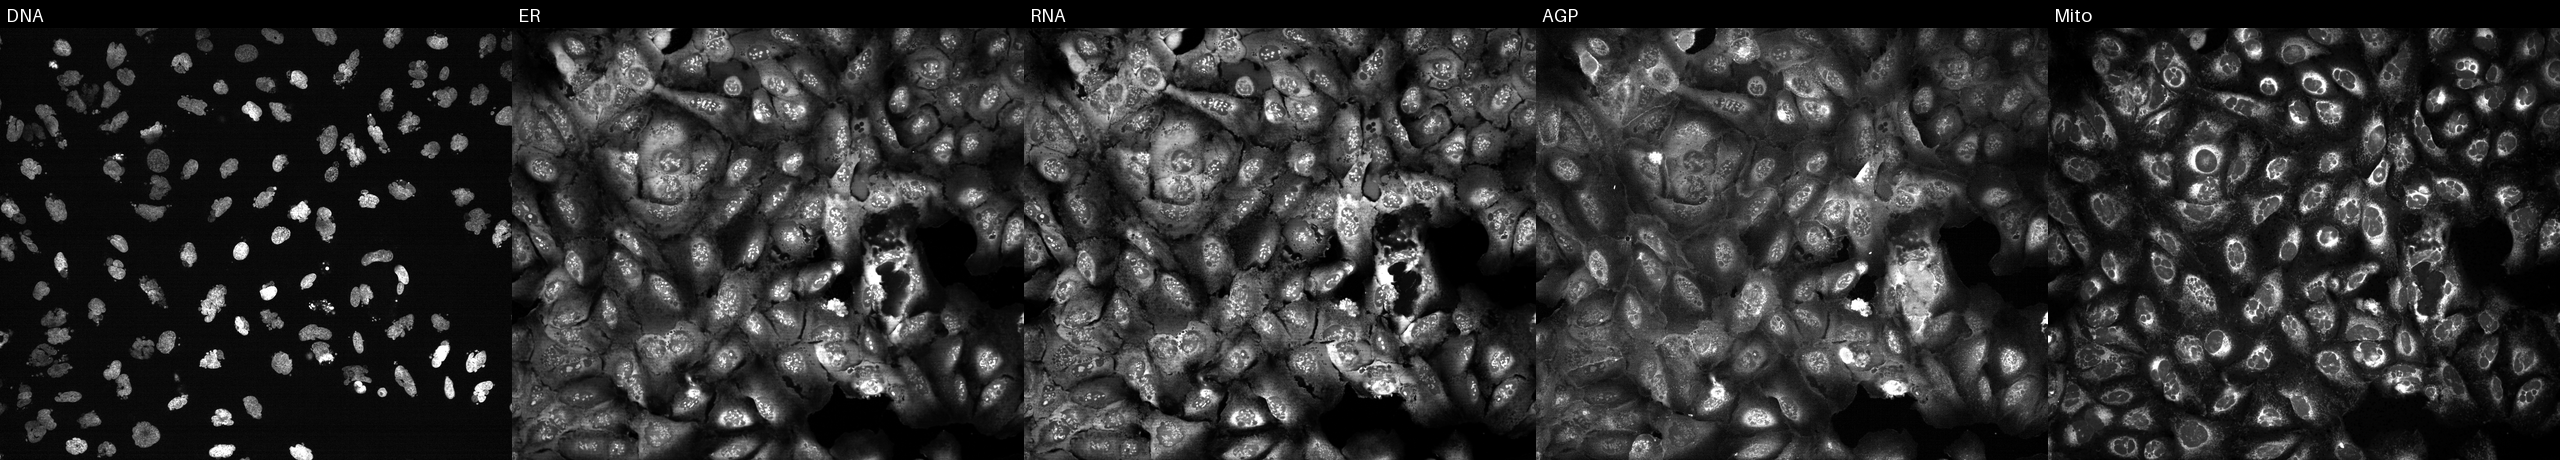
Five-channel Cell Painting image of U2OS cells treated with AMG900 (positive-control compound). Channels (left→right): DNA, ER, RNA, AGP, and Mito. Source 13, plate CP-CC9-R4-03, well J01.